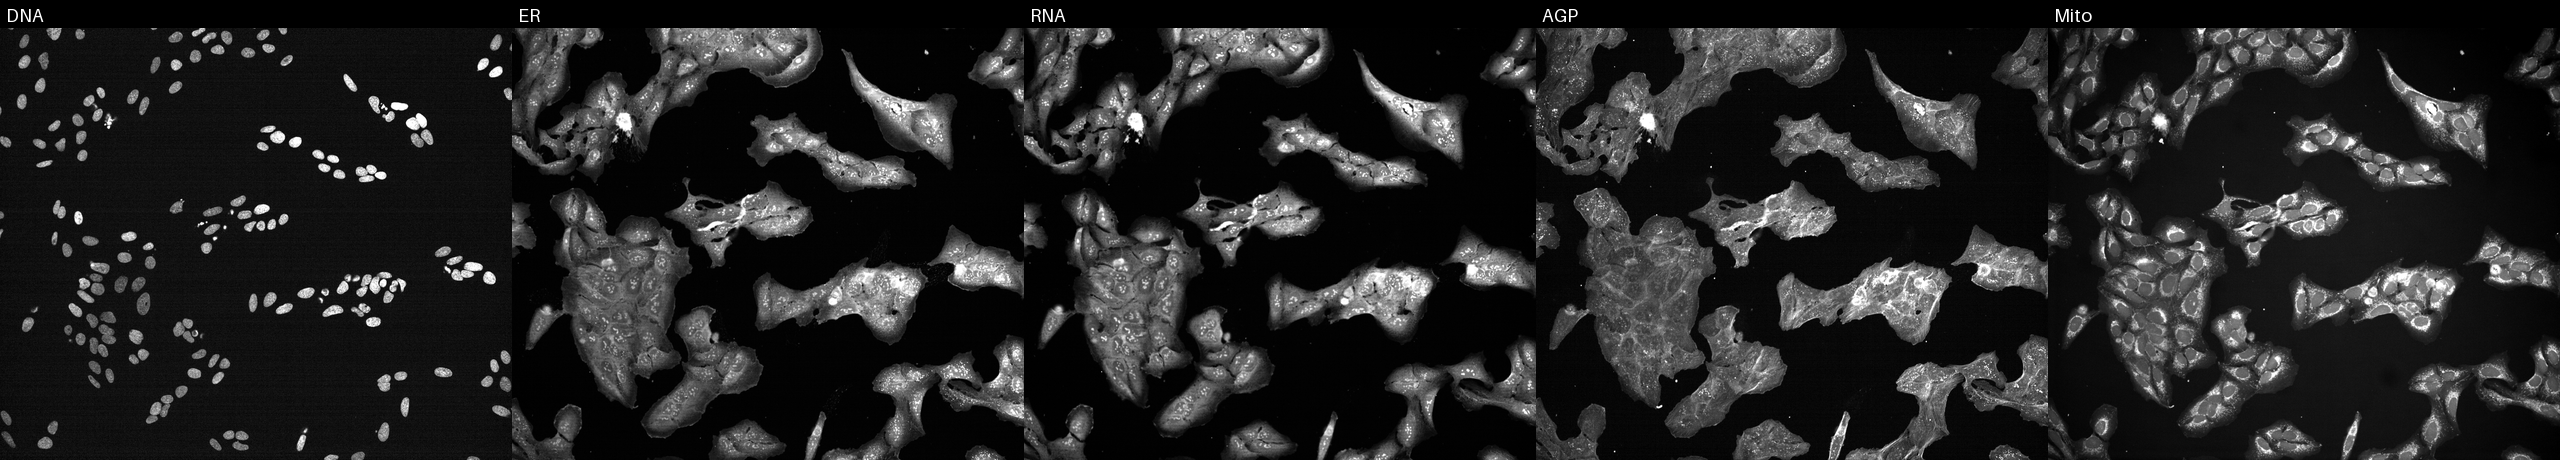
Five-channel Cell Painting image of U2OS cells perturbed with a small-molecule compound (InChIKey DHMTURDWPRKSOA-UHFFFAOYSA-N) [SMILES: NC(=O)N1CCC(CC(=O)N2CCC(C3c4ncc(Br)cc4CCc4cc(Cl)cc(Br)c43)CC2)CC1]. Panels show, left to right, DNA (nuclei); ER (endoplasmic reticulum); RNA (nucleoli and cytoplasmic RNA); AGP (actin cytoskeleton, Golgi, and plasma membrane); Mito (mitochondria).